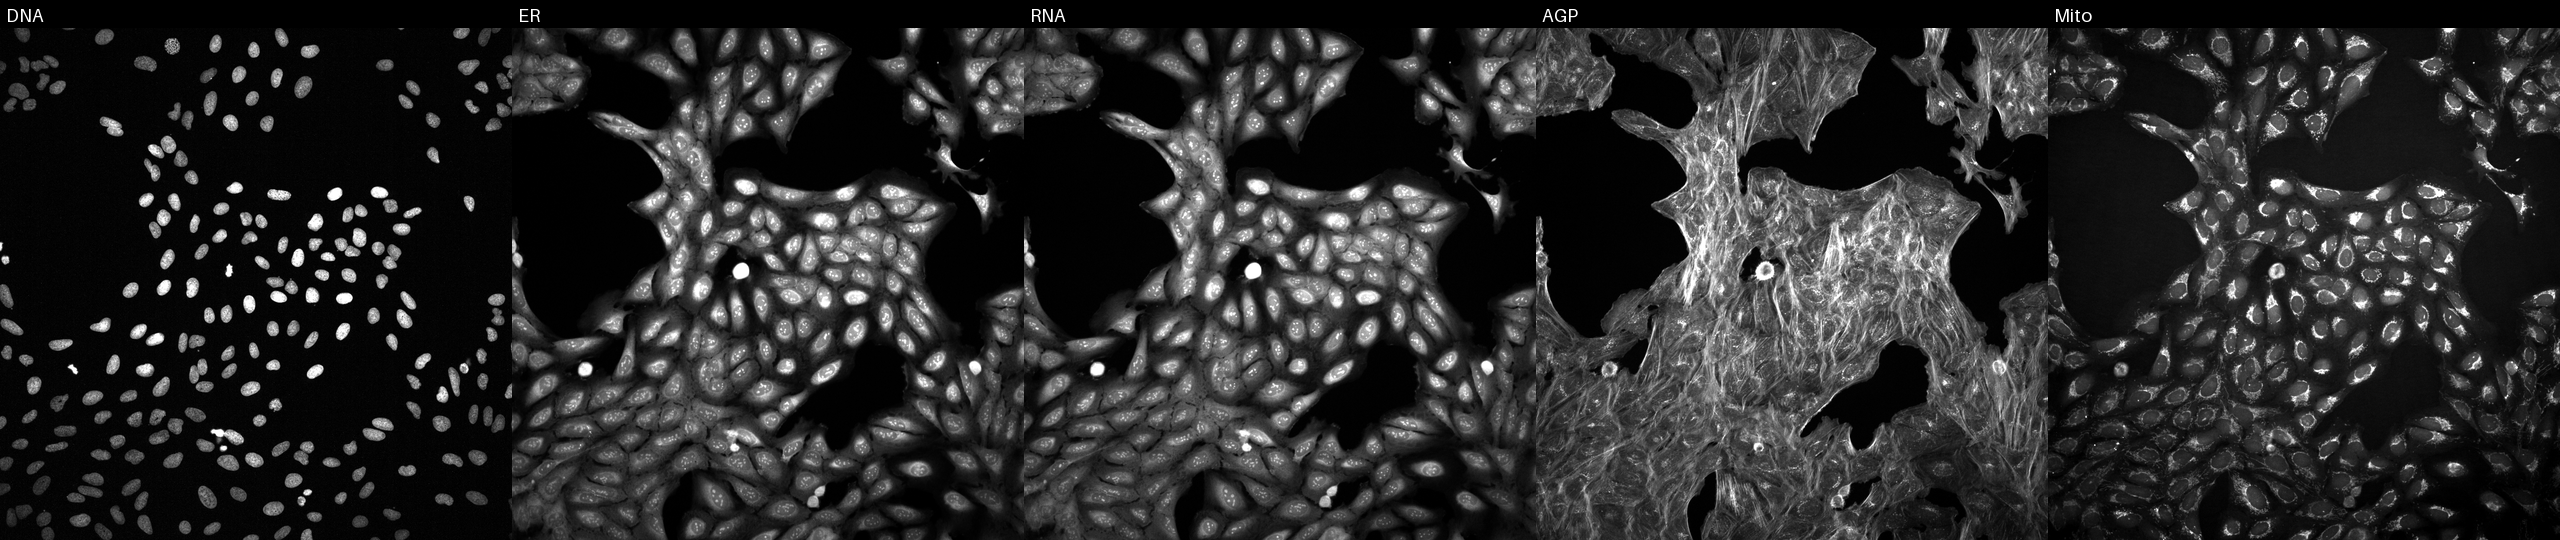
High-content fluorescence microscopy (Cell Painting). Cell line: U2OS. Perturbation: treated with a small-molecule compound (InChIKey GTIFUJANWJAHOH-UHFFFAOYSA-N). From left to right: DNA (nuclei); ER (endoplasmic reticulum); RNA (nucleoli and cytoplasmic RNA); AGP (actin cytoskeleton, Golgi, and plasma membrane); Mito (mitochondria).